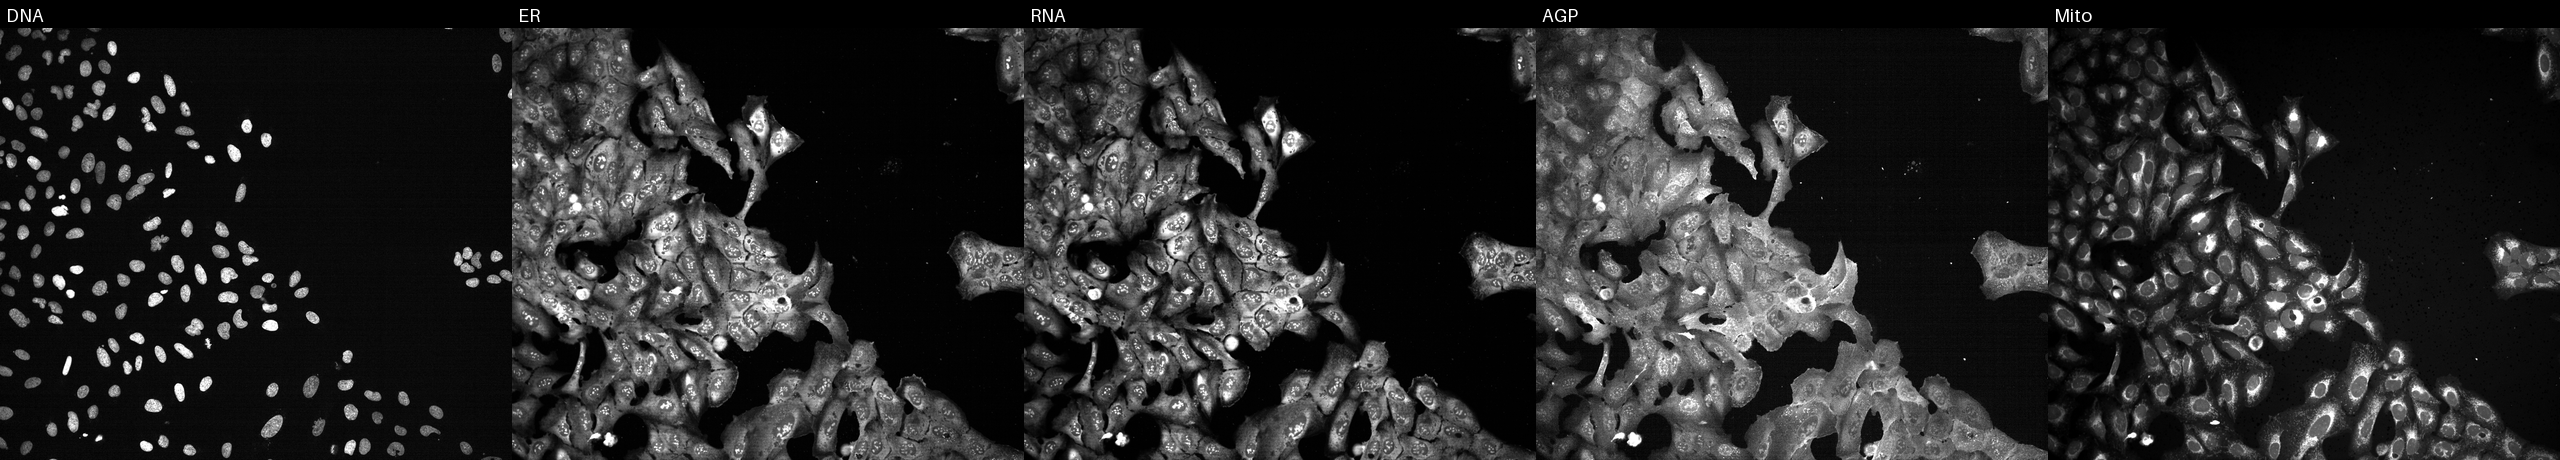
Five-channel Cell Painting image of U2OS cells following CRISPR knockout of LGALS12 (JUMP id JCP2022_803810). The five panels, left to right, show Hoechst 33342, concanavalin A, SYTO 14, phalloidin and WGA, MitoTracker.